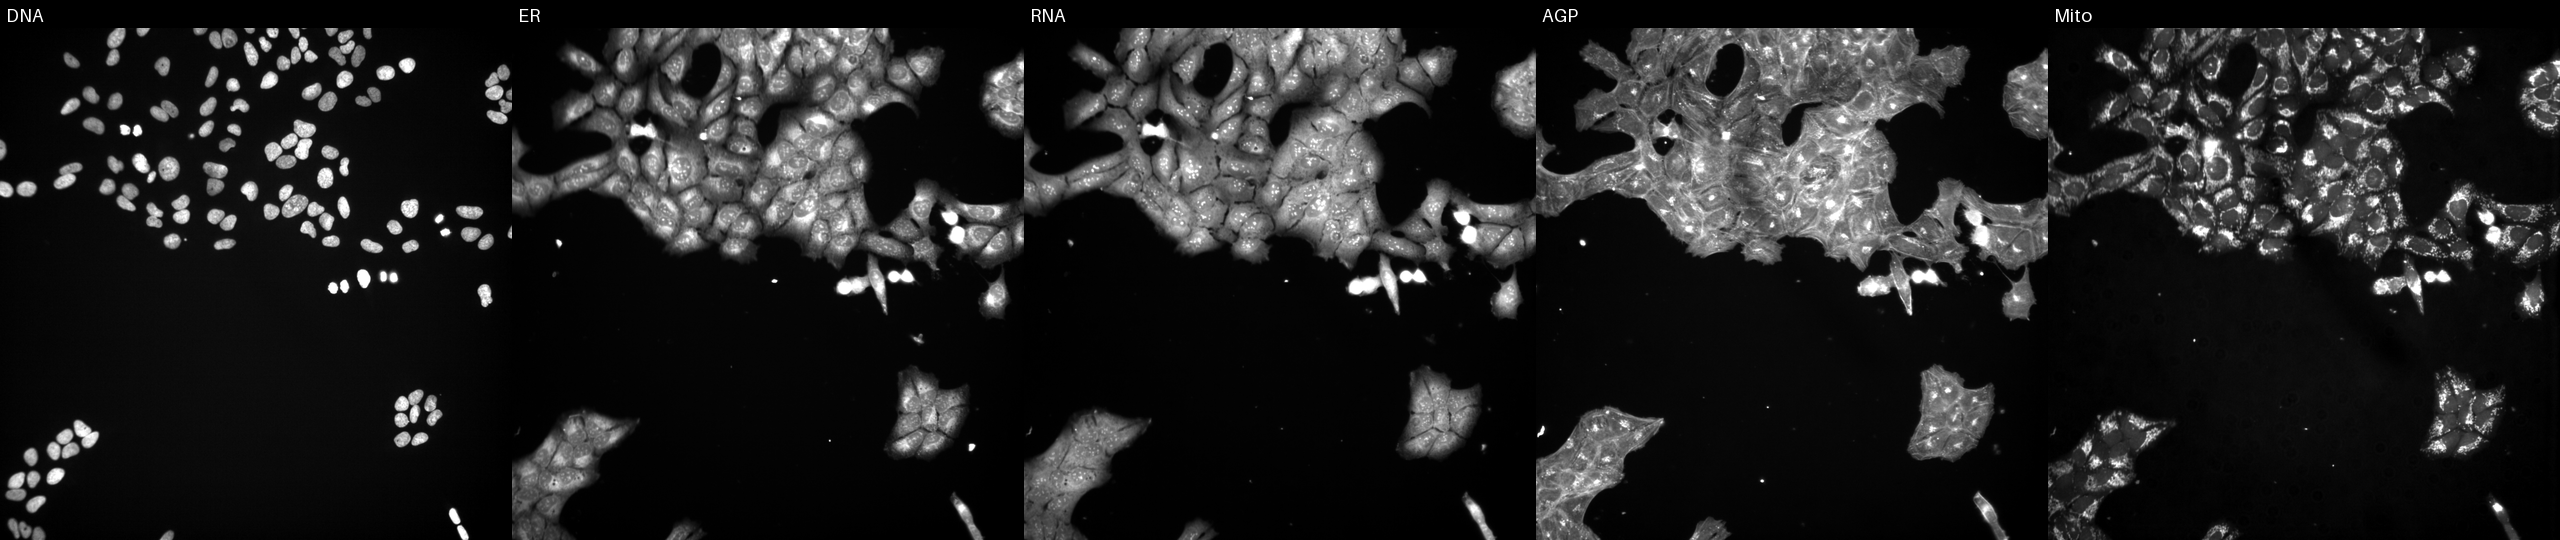
This image strip shows the five Cell Painting channels for a single field of U2OS cells perturbed with a small-molecule compound (InChIKey NBTNHSGBRGTFJS-UHFFFAOYSA-N). Panels show, left to right, DNA, ER, RNA, AGP, and Mito. Source 3, plate JCPQC053, well K01.